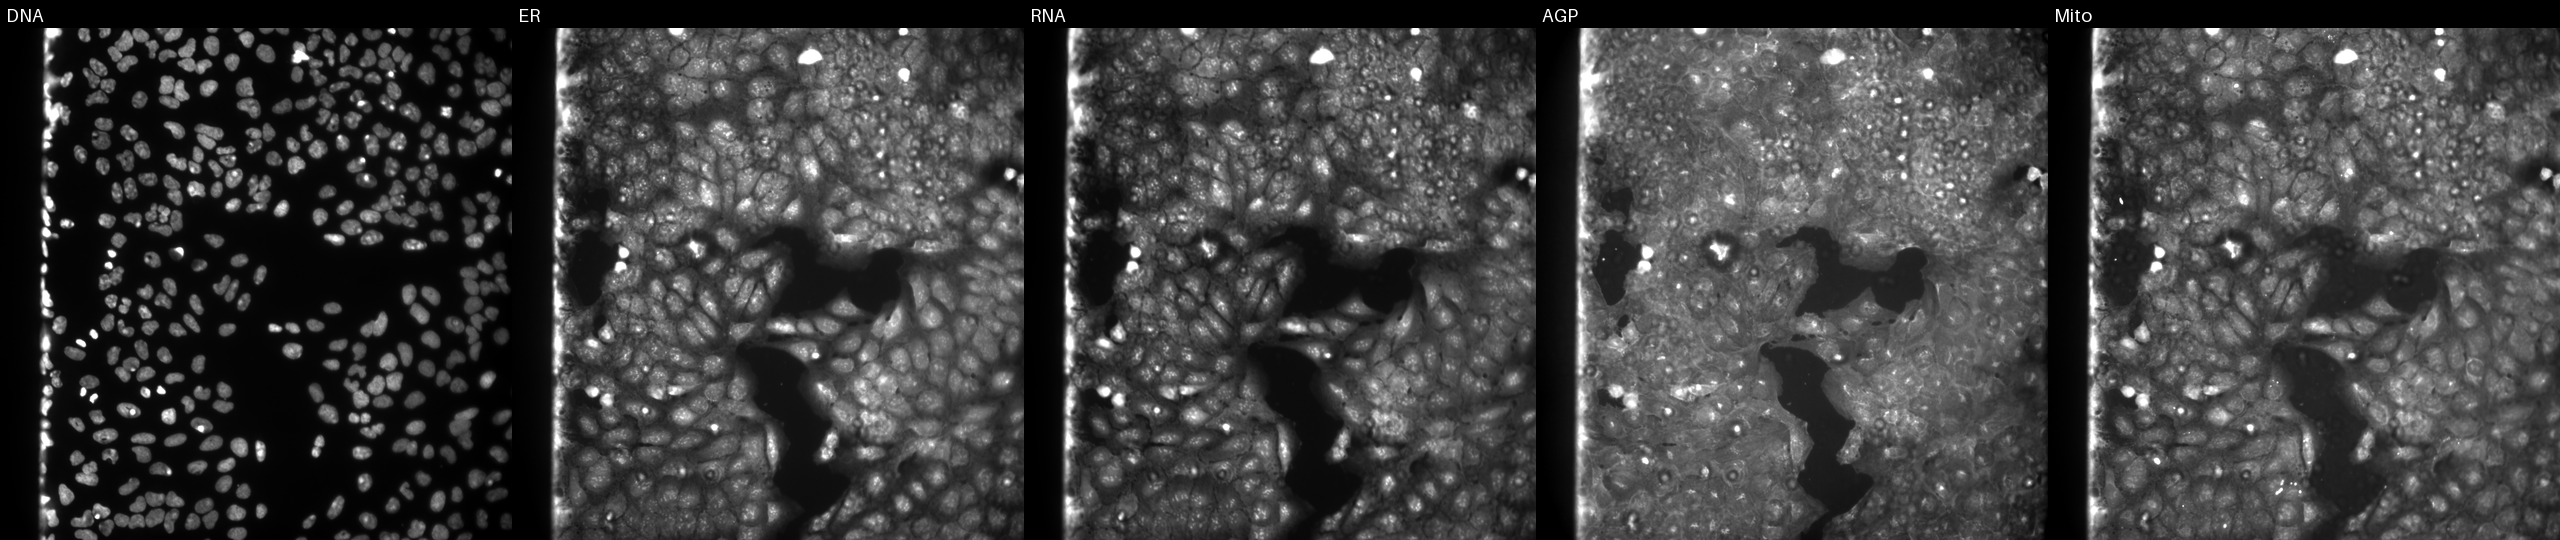
This image strip shows the five Cell Painting channels for a single field of U2OS cells treated with a small-molecule compound (InChIKey JFIYRVDCLVDJCP-UHFFFAOYSA-N) (JUMP id JCP2022_039407). Channels (left→right): DNA, ER, RNA, AGP, and Mito. Source 9, plate GR00003382, well E03.